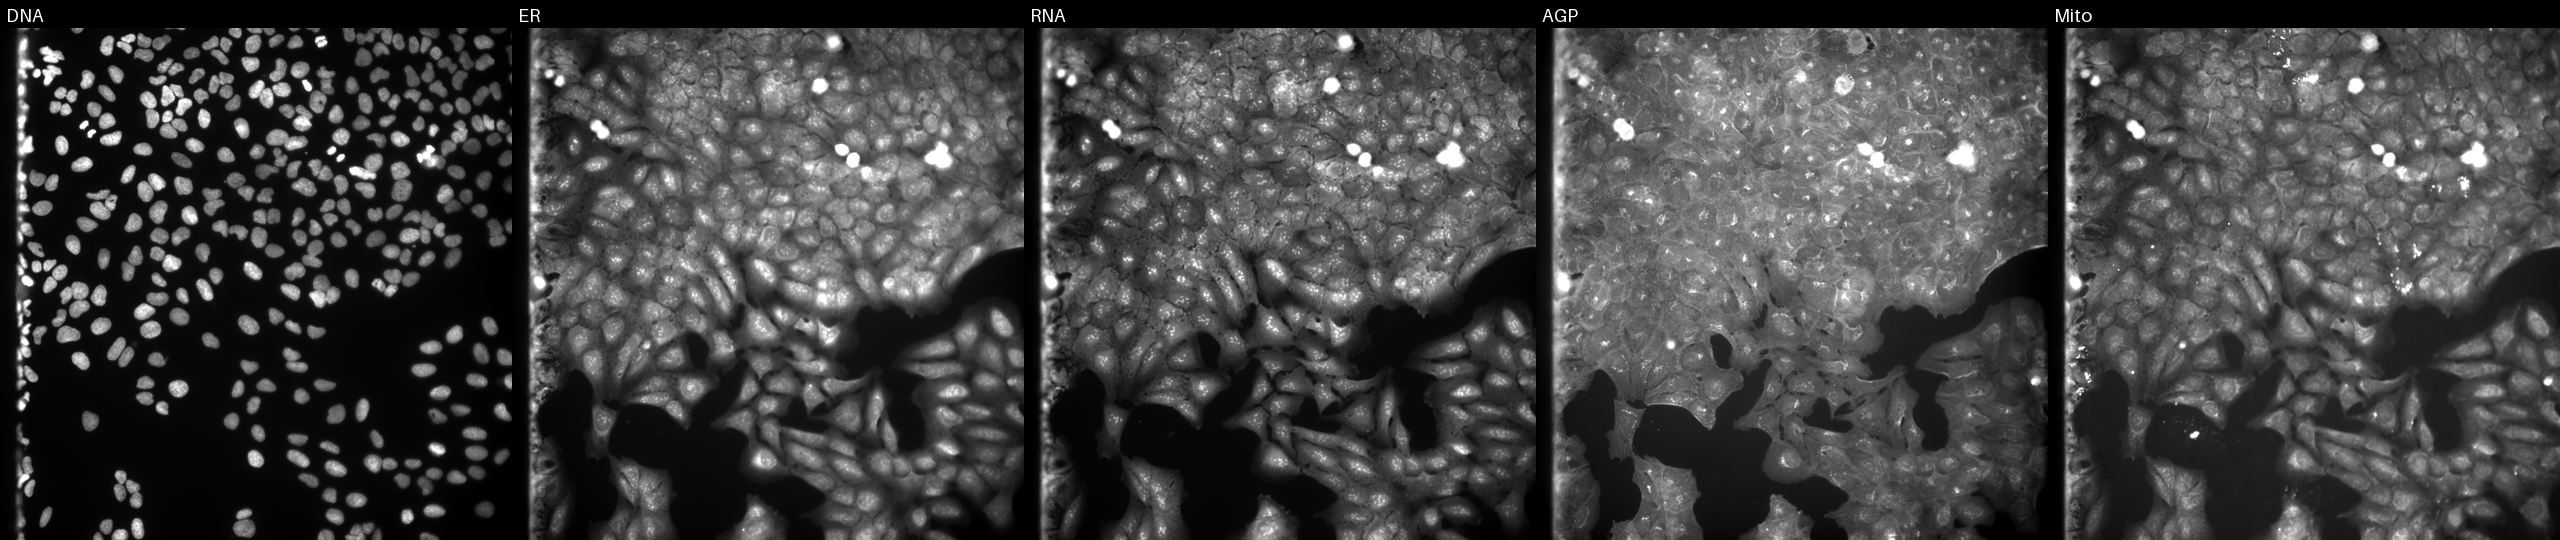
Five-channel Cell Painting image of U2OS cells exposed to a small-molecule compound (InChIKey ANFBEWMAKVJSIH-UHFFFAOYSA-N). Channels (left→right): DNA (nuclei); ER (endoplasmic reticulum); RNA (nucleoli and cytoplasmic RNA); AGP (actin cytoskeleton, Golgi, and plasma membrane); Mito (mitochondria).